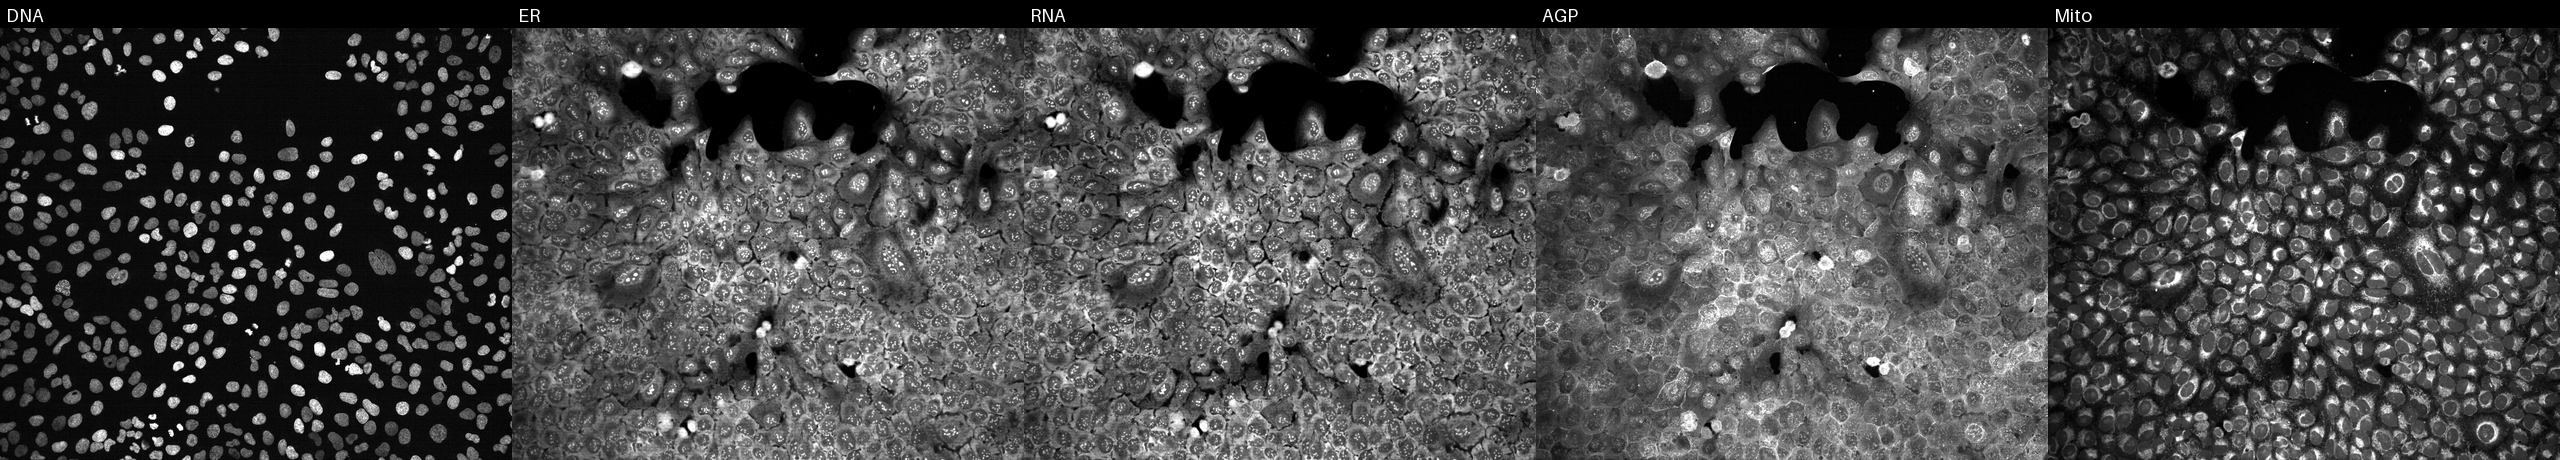
JUMP Cell Painting — CRISPR plate. U2OS cells CRISPR-edited to disrupt FGF20 (JUMP id JCP2022_802386). Channels (left→right): Hoechst 33342, concanavalin A, SYTO 14, phalloidin and WGA, MitoTracker. Source 13, plate CP-CC9-R4-04, well F18.